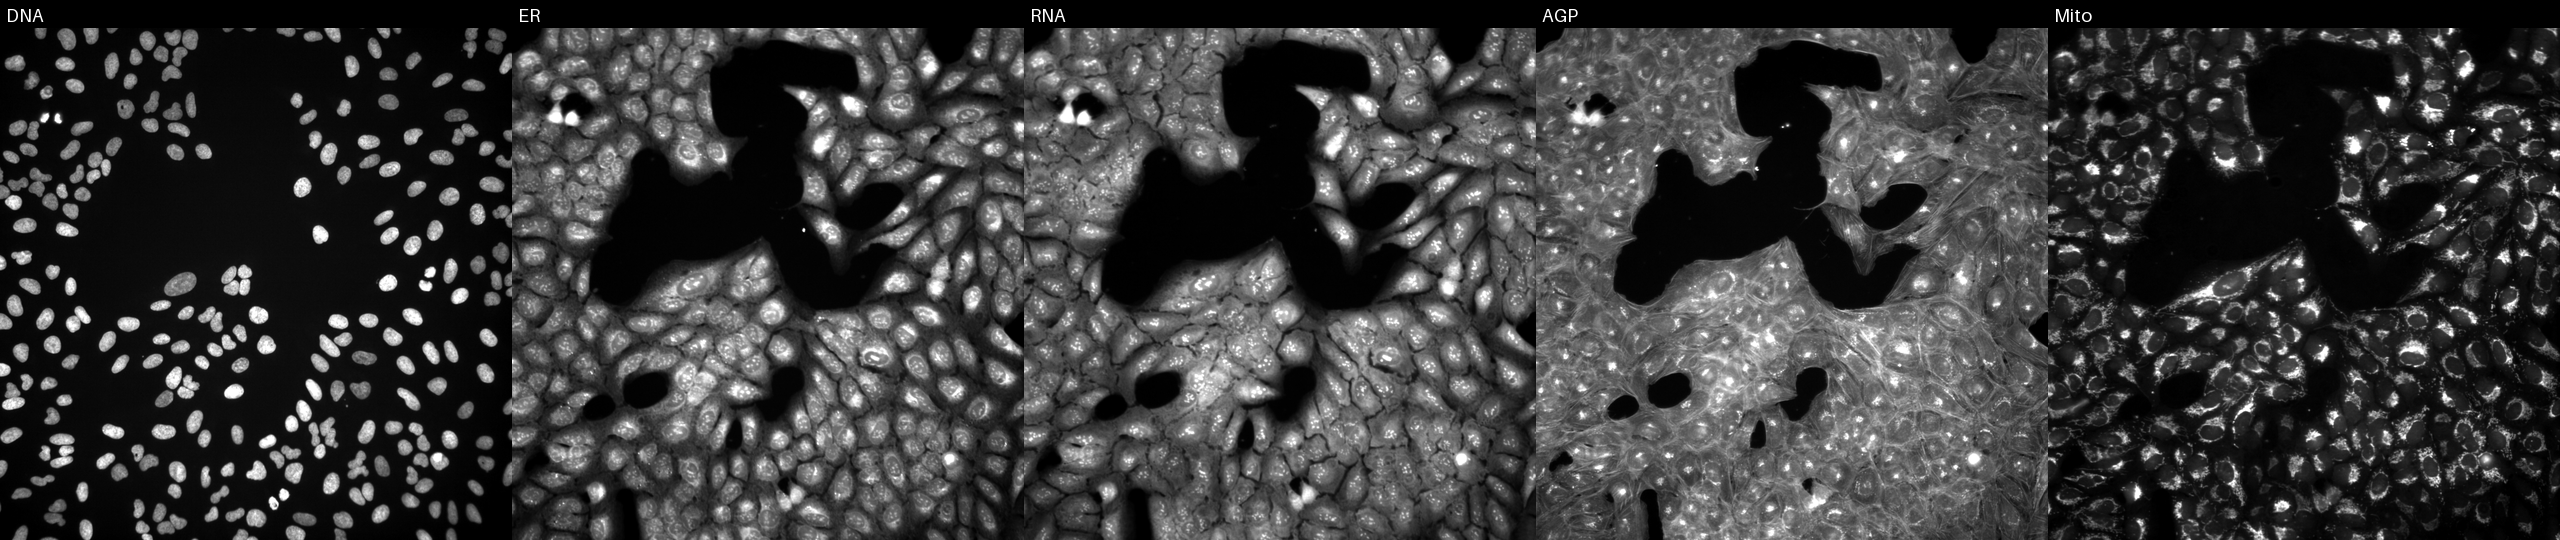
JUMP Cell Painting — TARGET2 plate. U2OS cells exposed to a small-molecule compound (InChIKey JHSXDAWGLCZYSM-UHFFFAOYSA-N) (JUMP id JCP2022_039863). Panels show, left to right, DNA (nuclei); ER (endoplasmic reticulum); RNA (nucleoli and cytoplasmic RNA); AGP (actin cytoskeleton, Golgi, and plasma membrane); Mito (mitochondria).